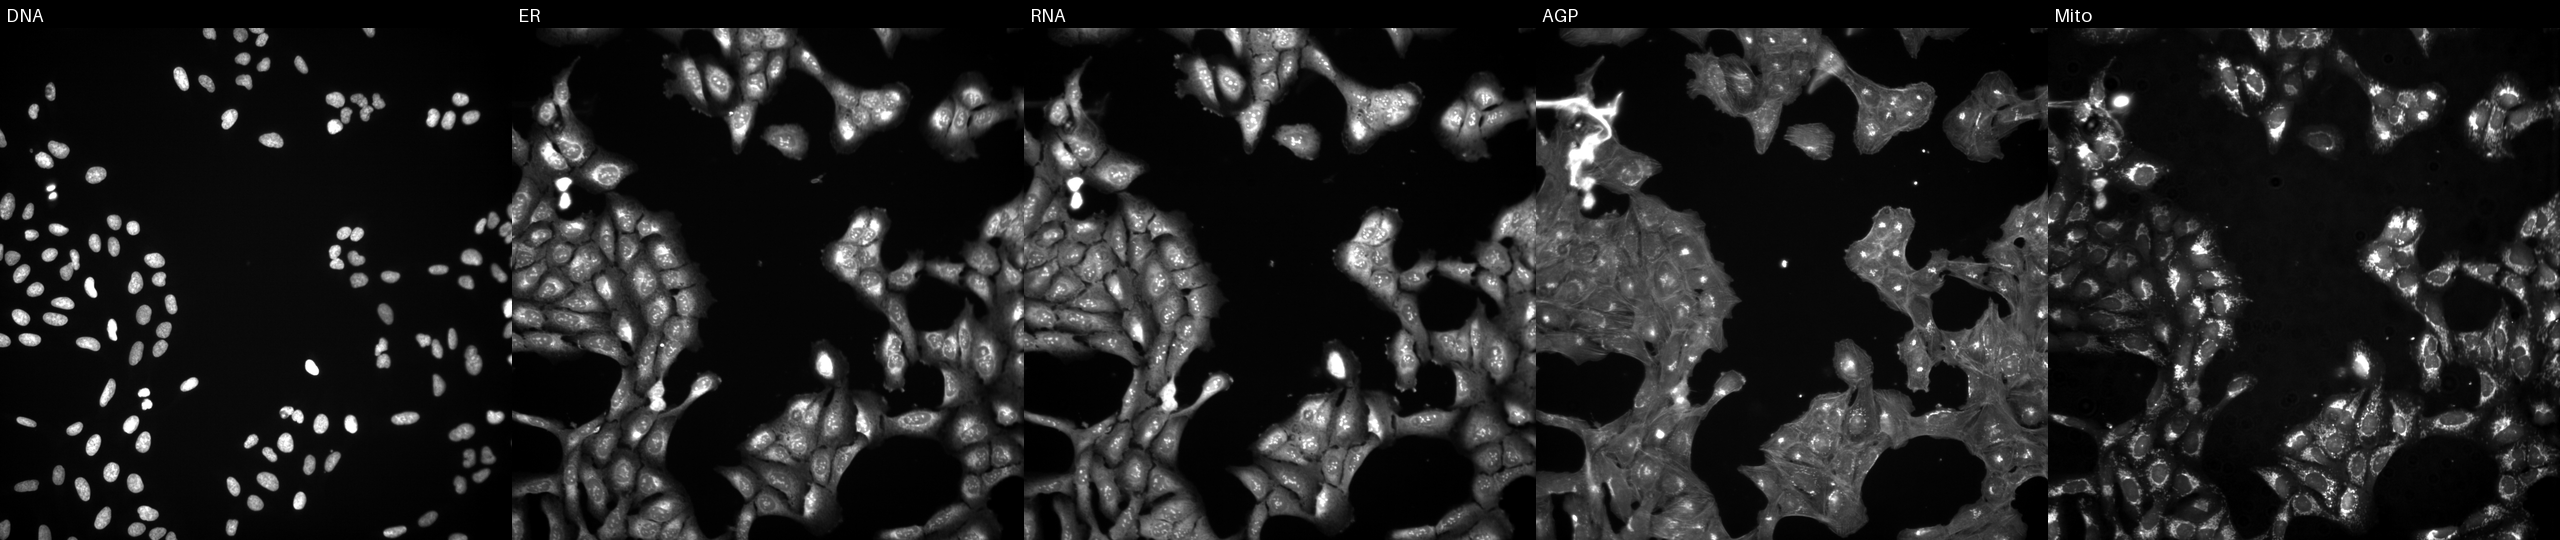
Five-channel Cell Painting image of U2OS cells exposed to DMSO alone as a negative control. From left to right: Hoechst 33342, concanavalin A, SYTO 14, phalloidin and WGA, MitoTracker.